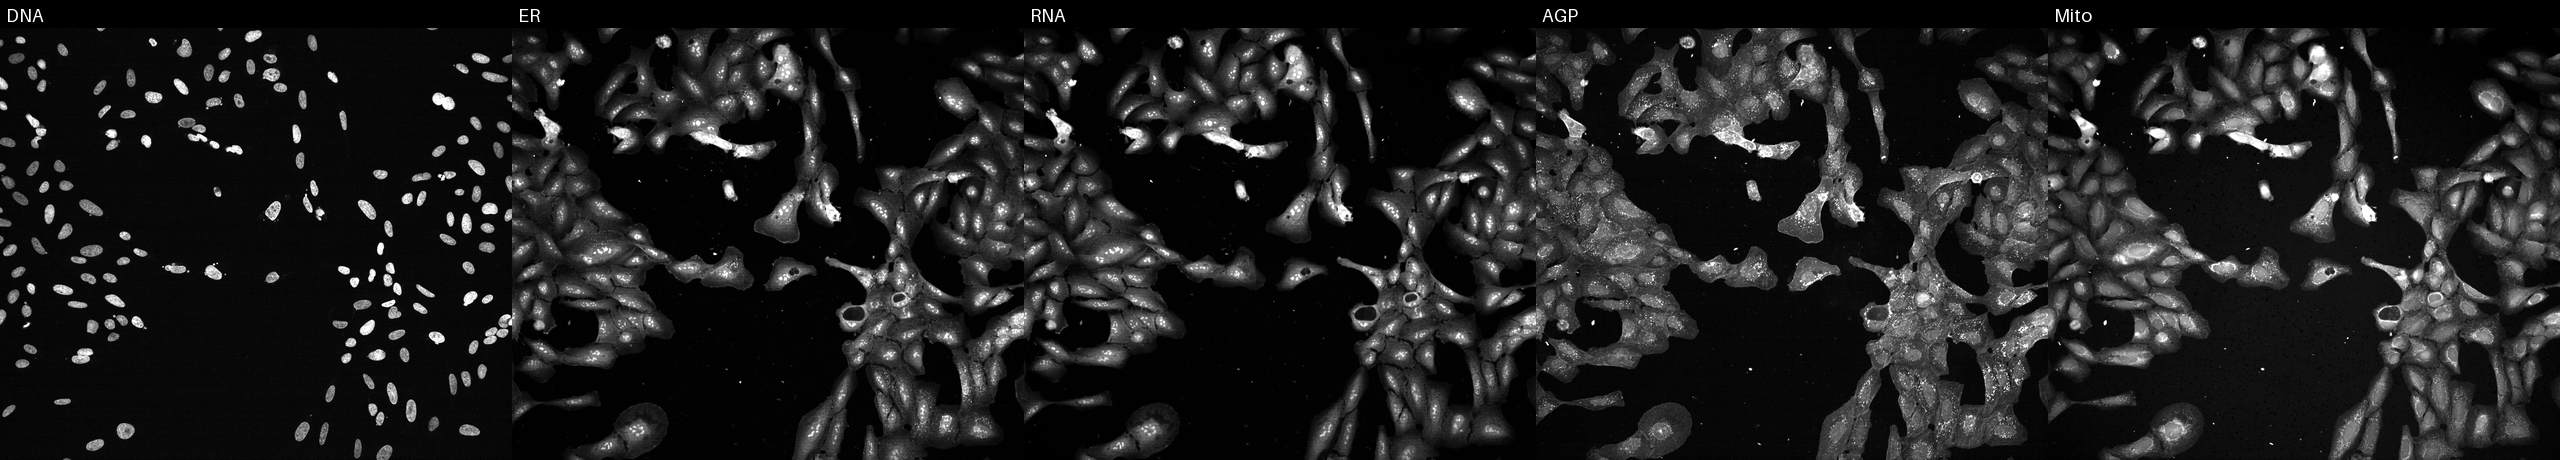
High-content fluorescence microscopy (Cell Painting). Cell line: U2OS. Perturbation: CRISPR-edited to disrupt DDX18 (JUMP id JCP2022_801723). Channels (left→right): DNA (nuclei); ER (endoplasmic reticulum); RNA (nucleoli and cytoplasmic RNA); AGP (actin cytoskeleton, Golgi, and plasma membrane); Mito (mitochondria). Source 13, plate CP-CC9-R1-01, well J06.